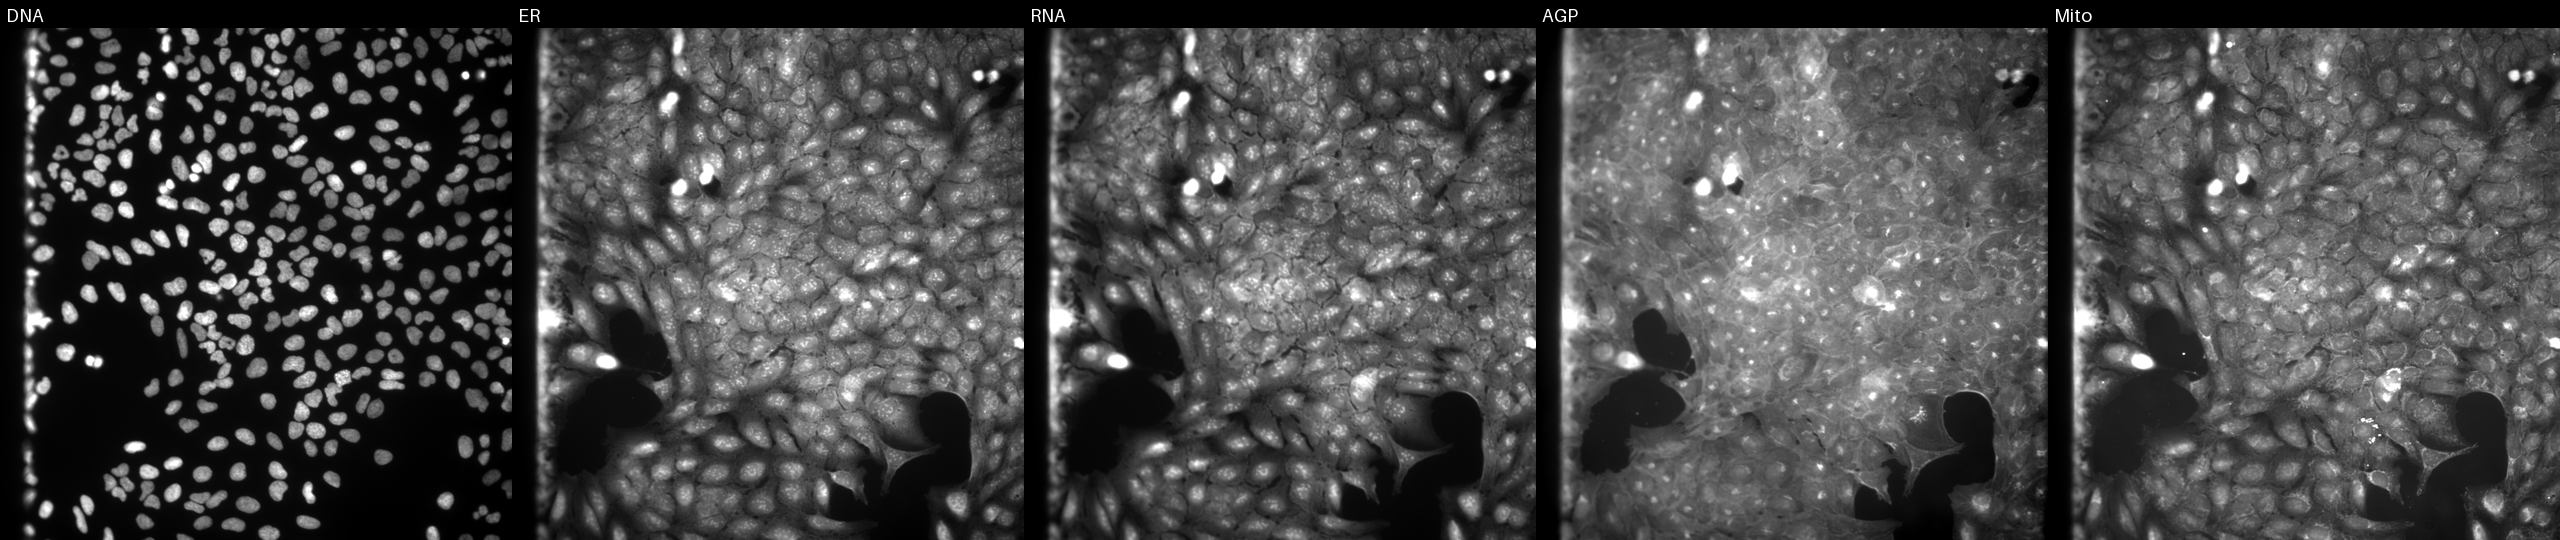
This image strip shows the five Cell Painting channels for a single field of U2OS cells treated with a small-molecule compound (InChIKey GEQJHBXQHCOCPW-UHFFFAOYSA-N). The five panels, left to right, show DNA, ER, RNA, AGP, and Mito. Source 9, plate GR00003382, well F10.